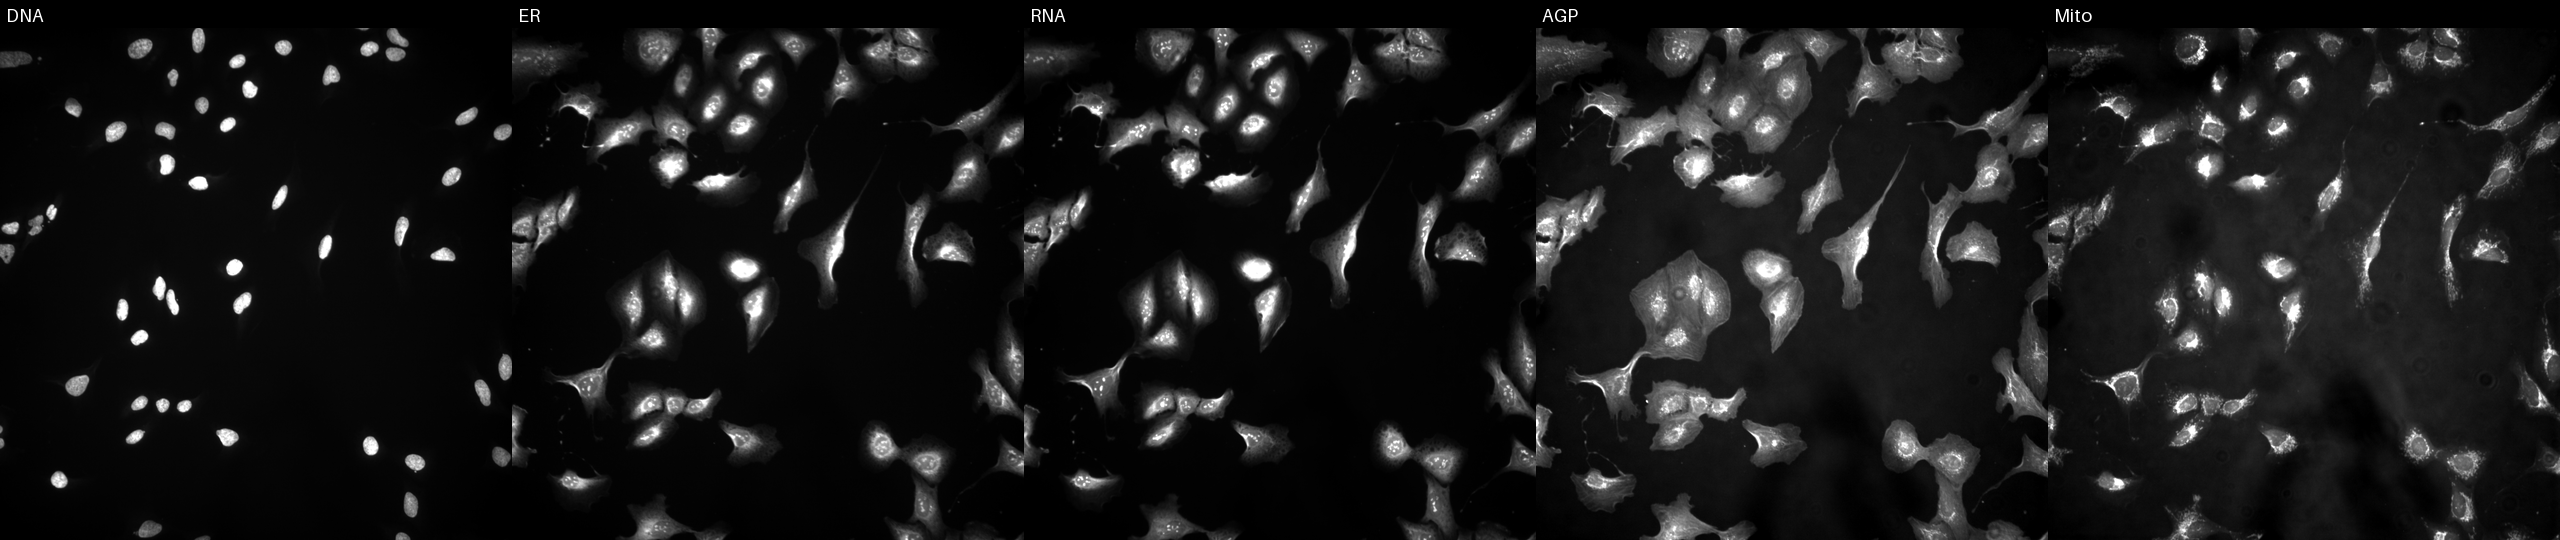
This image strip shows the five Cell Painting channels for a single field of U2OS cells overexpressing CLGN via ORF transduction. From left to right: DNA (nuclei); ER (endoplasmic reticulum); RNA (nucleoli and cytoplasmic RNA); AGP (actin cytoskeleton, Golgi, and plasma membrane); Mito (mitochondria). Source 4, plate BR00121543, well K10.